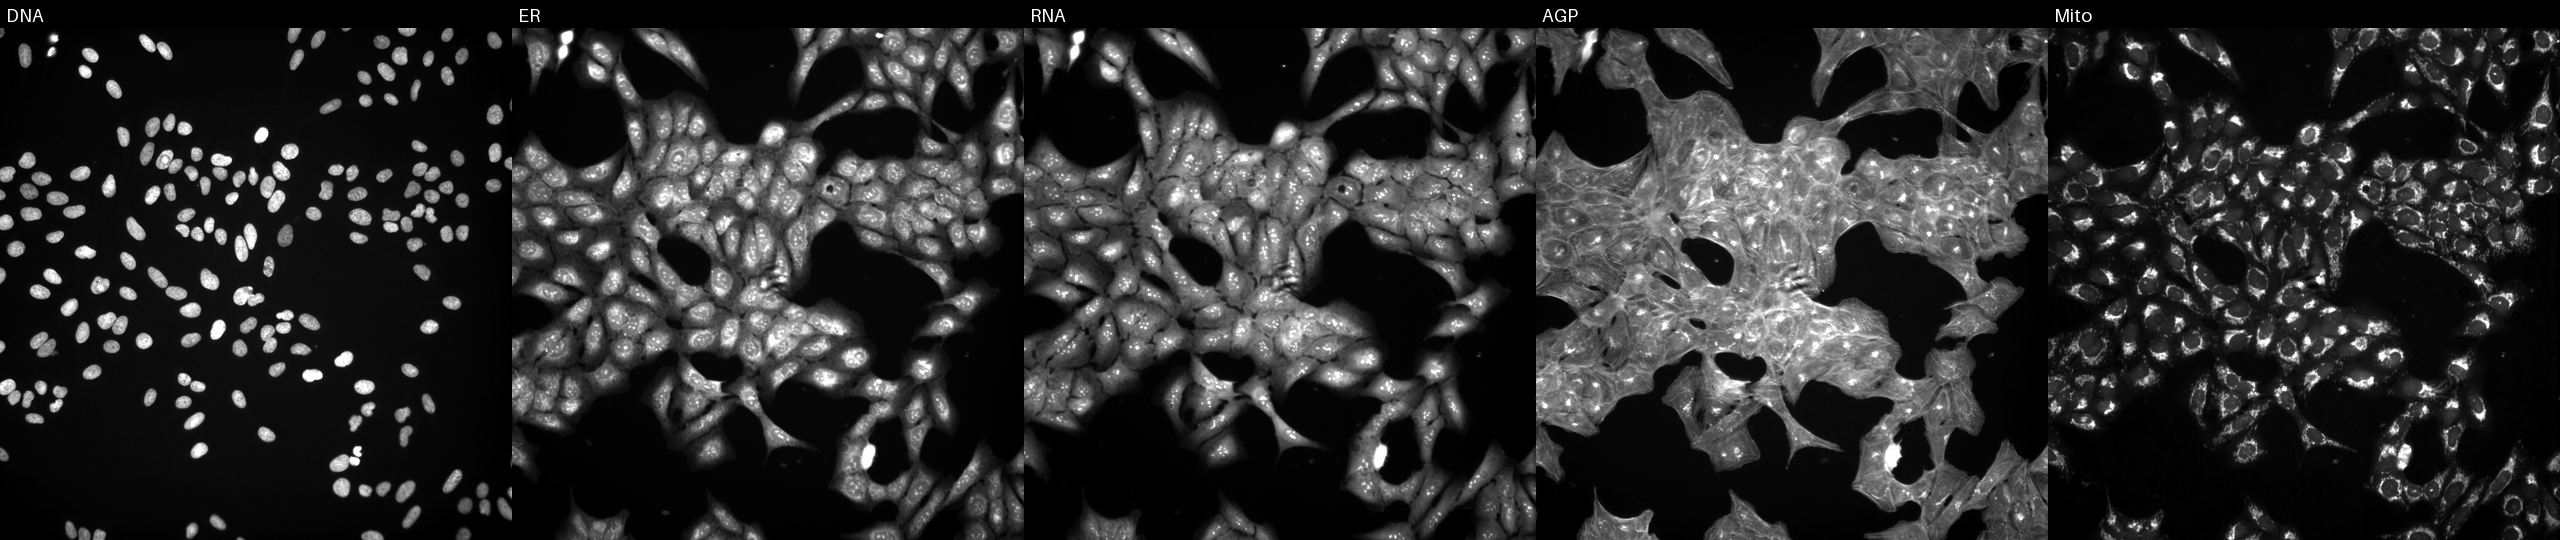
This image strip shows the five Cell Painting channels for a single field of U2OS cells exposed to a small-molecule compound (InChIKey NBHPRWLFLUBAIE-UHFFFAOYSA-N) (JUMP id JCP2022_057881). The five panels, left to right, show DNA (nuclei); ER (endoplasmic reticulum); RNA (nucleoli and cytoplasmic RNA); AGP (actin cytoskeleton, Golgi, and plasma membrane); Mito (mitochondria). Source 3, plate JCPQC051, well I11.